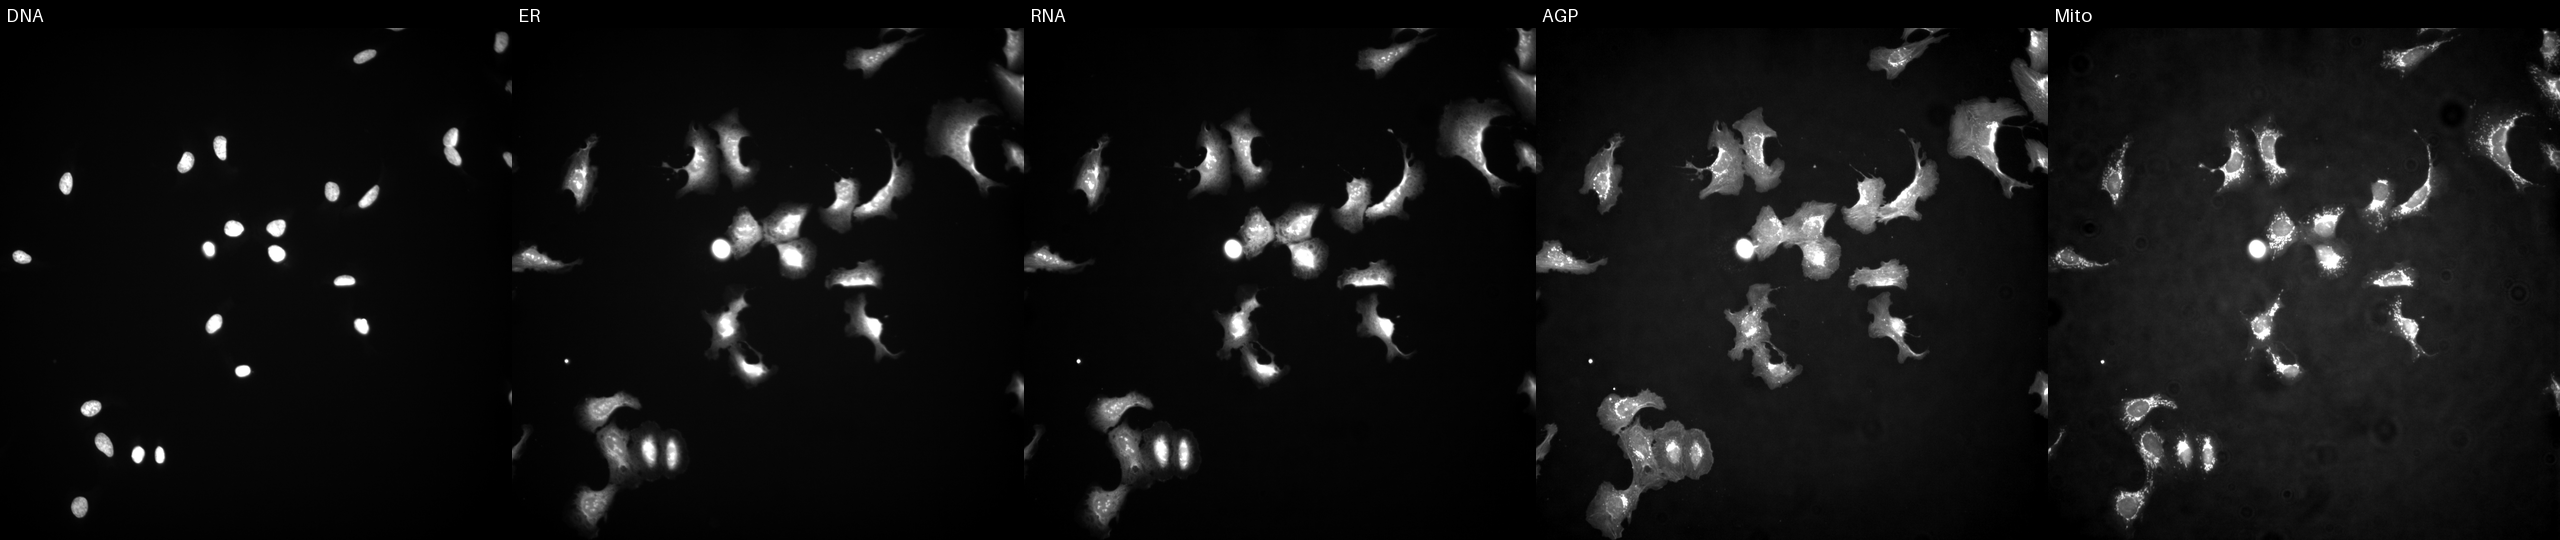
U2OS cells, Cell Painting assay, transduced with an ORF construct for ZBTB18 (JUMP id JCP2022_907120). The five panels, left to right, show Hoechst 33342, concanavalin A, SYTO 14, phalloidin and WGA, MitoTracker. Each panel is percentile-stretched 16-bit fluorescence.